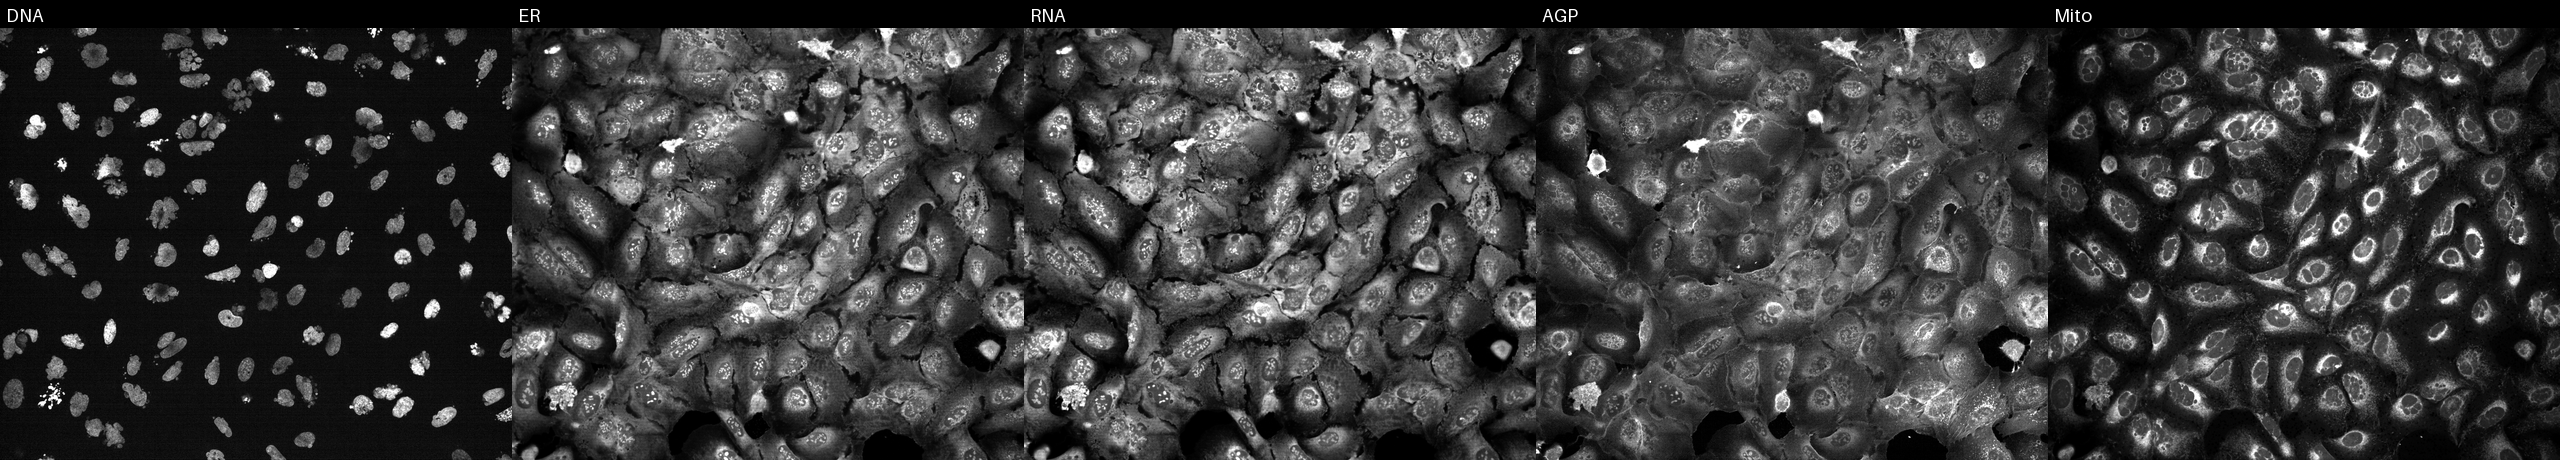
Channels (left→right): DNA (nuclei); ER (endoplasmic reticulum); RNA (nucleoli and cytoplasmic RNA); AGP (actin cytoskeleton, Golgi, and plasma membrane); Mito (mitochondria). U2OS osteosarcoma cells treated with AMG900 (positive-control compound) (JUMP id JCP2022_037716). Cell Painting assay, JUMP-CP dataset. Source 13, plate CP-CC9-R4-03, well F24.